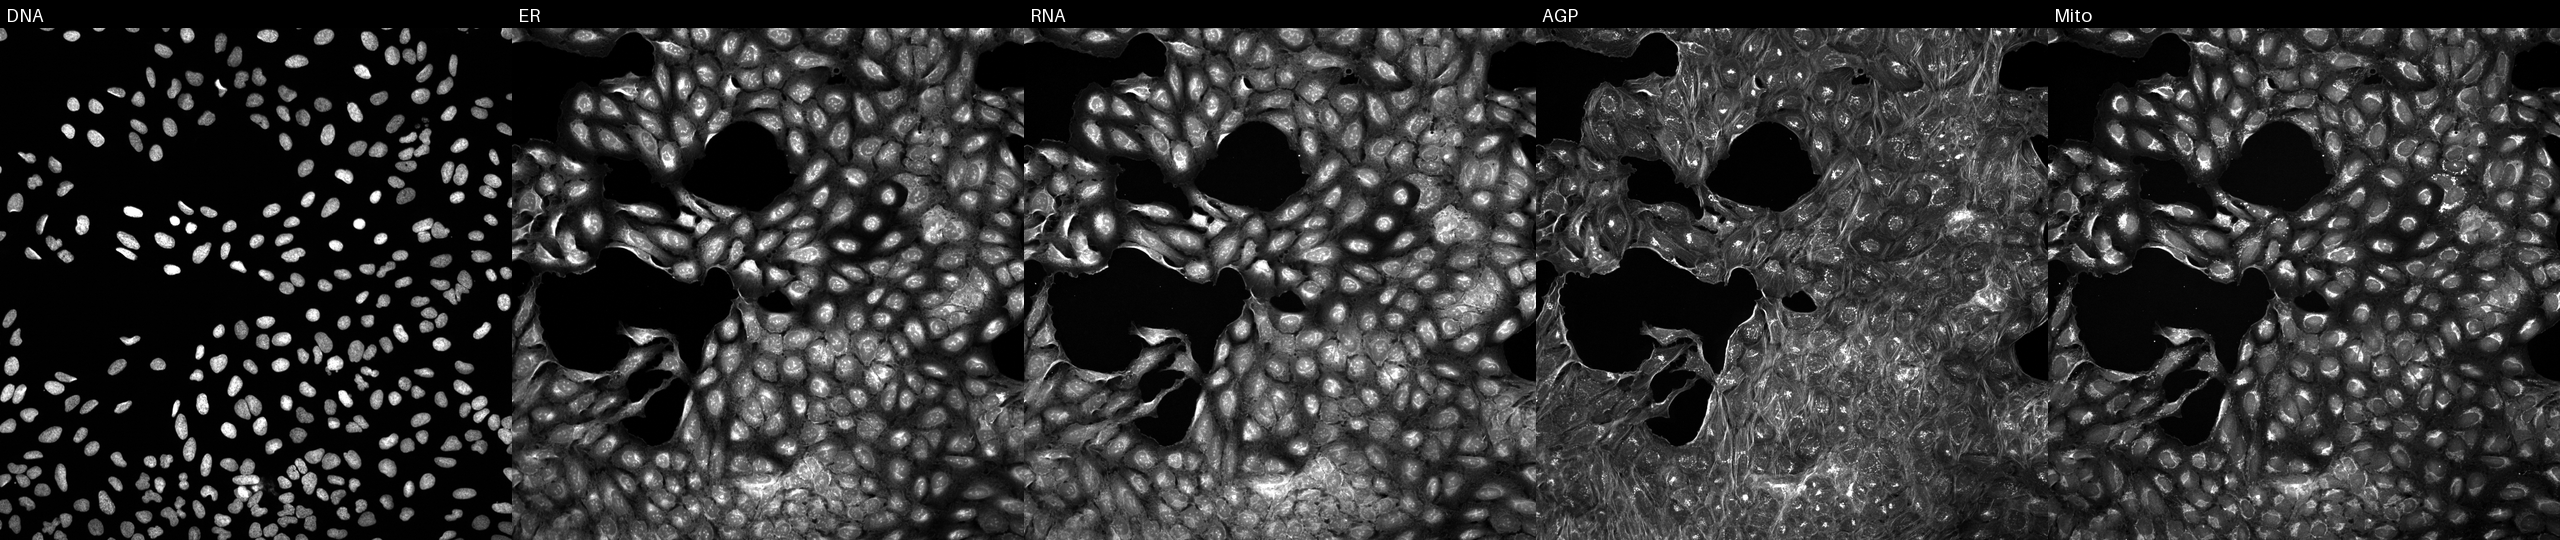
U2OS cells, Cell Painting assay, treated with DMSO vehicle only (negative control) (JUMP id JCP2022_033924). Panels show, left to right, Hoechst 33342, concanavalin A, SYTO 14, phalloidin and WGA, MitoTracker. Each panel is percentile-stretched 16-bit fluorescence.